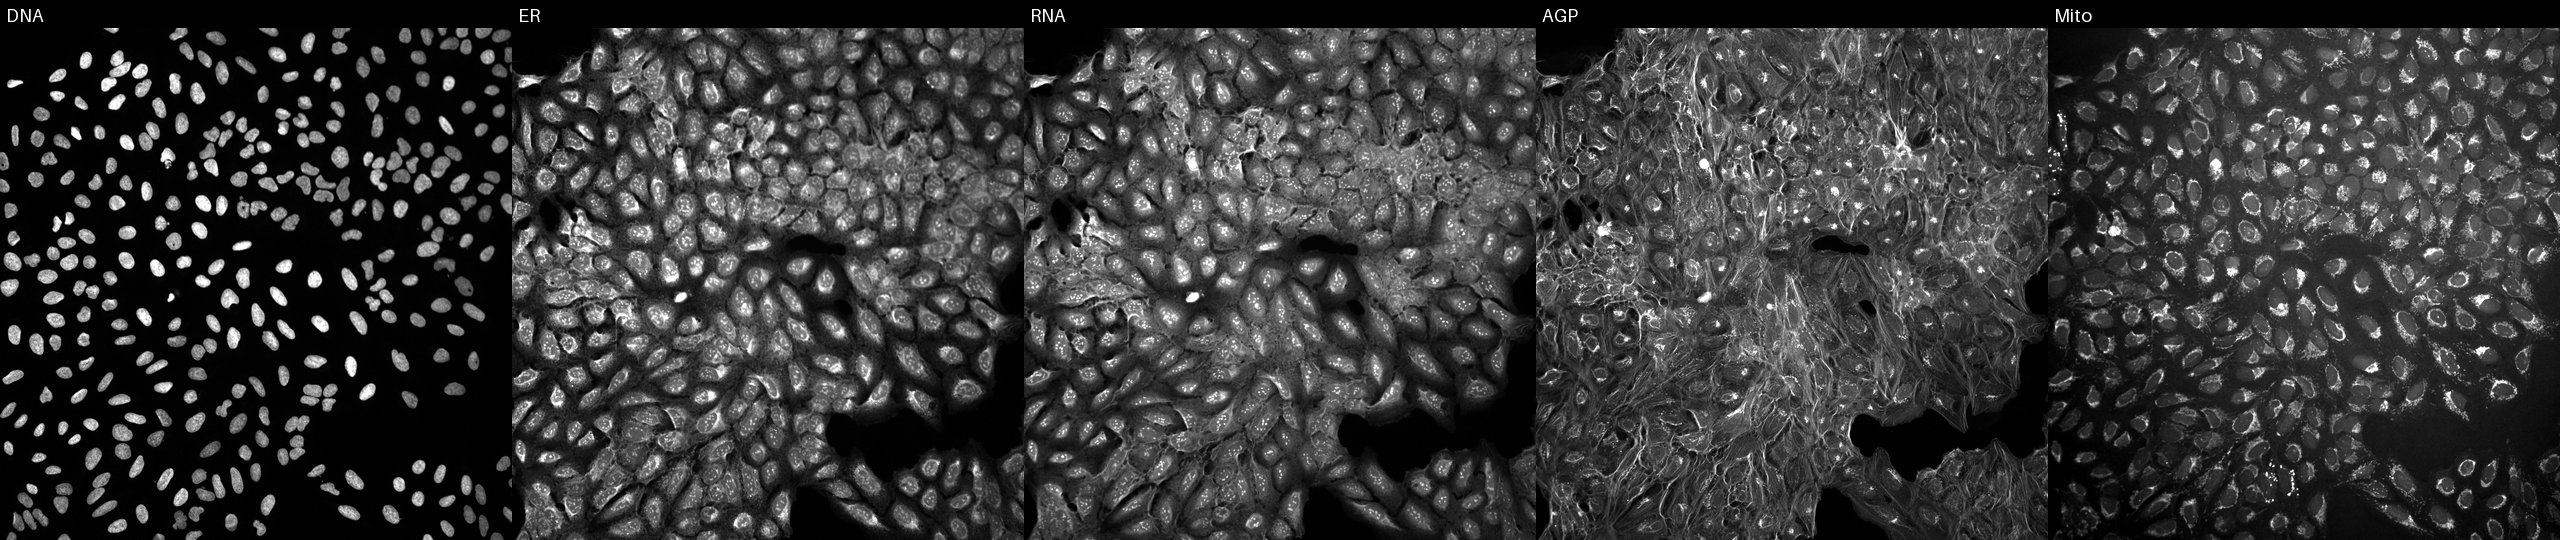
High-content fluorescence microscopy (Cell Painting). Cell line: U2OS. Perturbation: exposed to a small-molecule compound (InChIKey MJAJLBHDLSMALR-UHFFFAOYSA-N). From left to right: DNA, ER, RNA, AGP, and Mito. Source 10, plate Dest210531-152324, well C10.